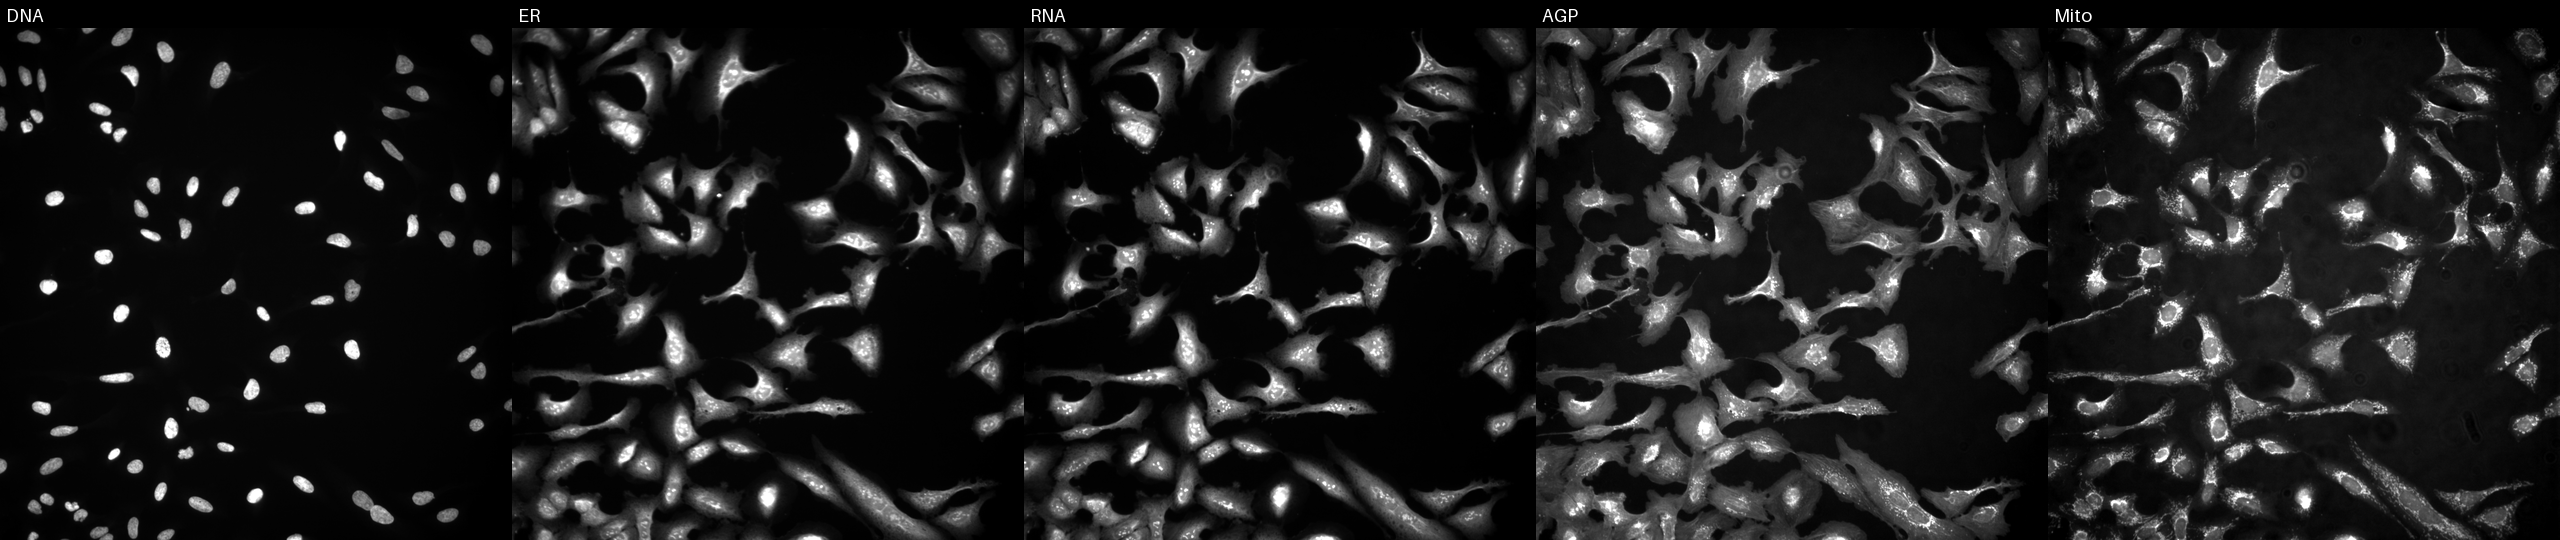
U2OS cells, Cell Painting assay, with OLA1 overexpressed (ORF). From left to right: DNA (nuclei); ER (endoplasmic reticulum); RNA (nucleoli and cytoplasmic RNA); AGP (actin cytoskeleton, Golgi, and plasma membrane); Mito (mitochondria). Each panel is percentile-stretched 16-bit fluorescence.